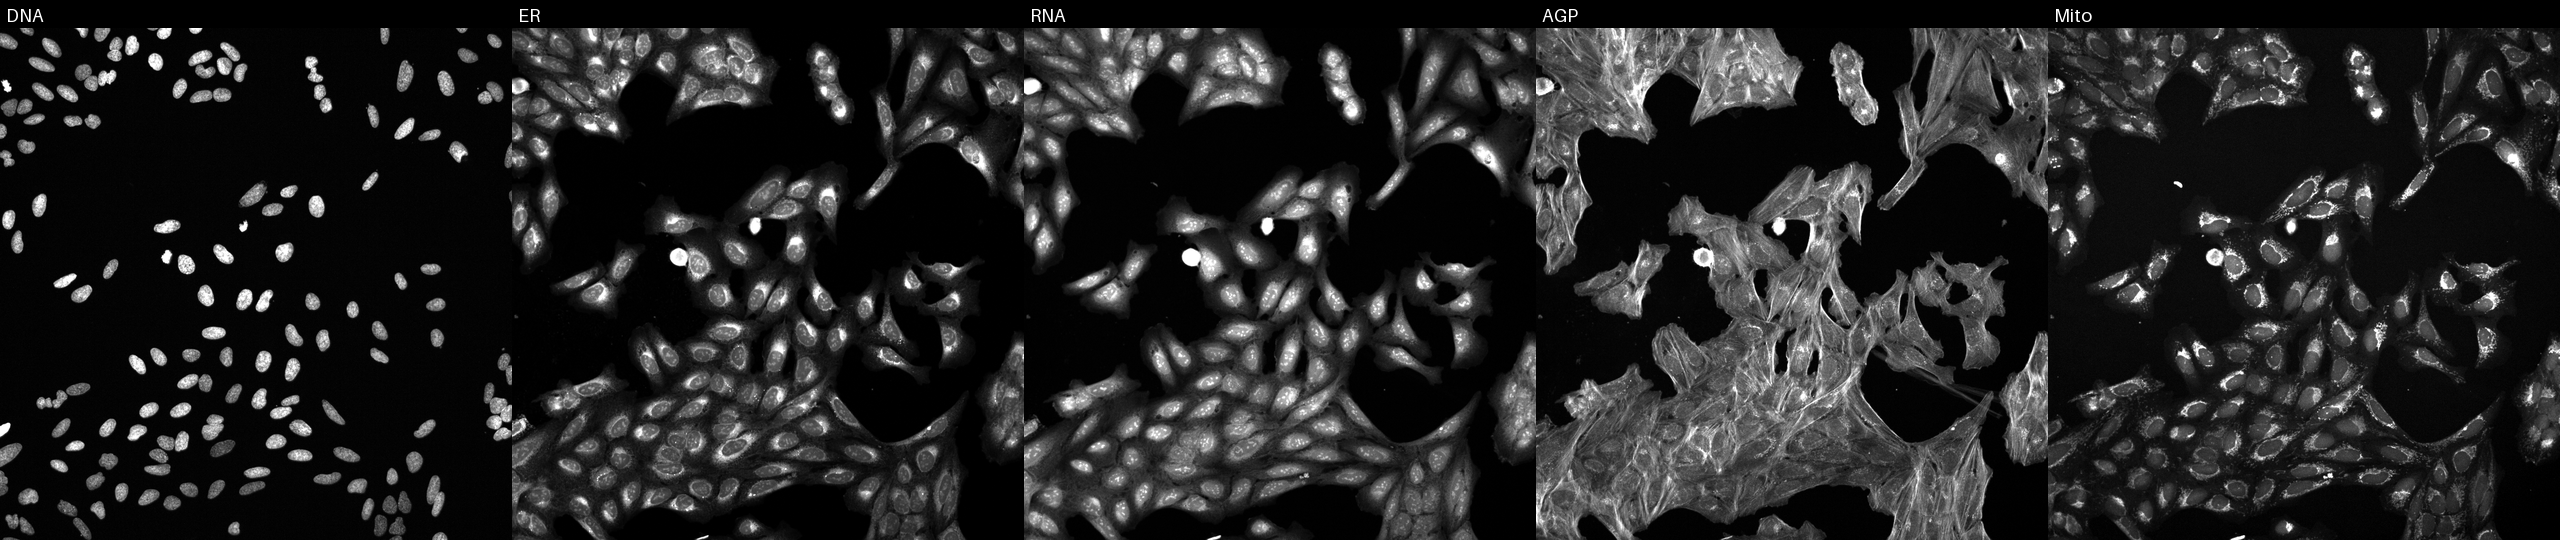
This image strip shows the five Cell Painting channels for a single field of U2OS cells exposed to a small-molecule compound [SMILES: O=C1CN(C(=O)C2CCCCN2S(=O)(=O)c2cccs2)c2ccccc2N1]. The five panels, left to right, show Hoechst 33342, concanavalin A, SYTO 14, phalloidin and WGA, MitoTracker.